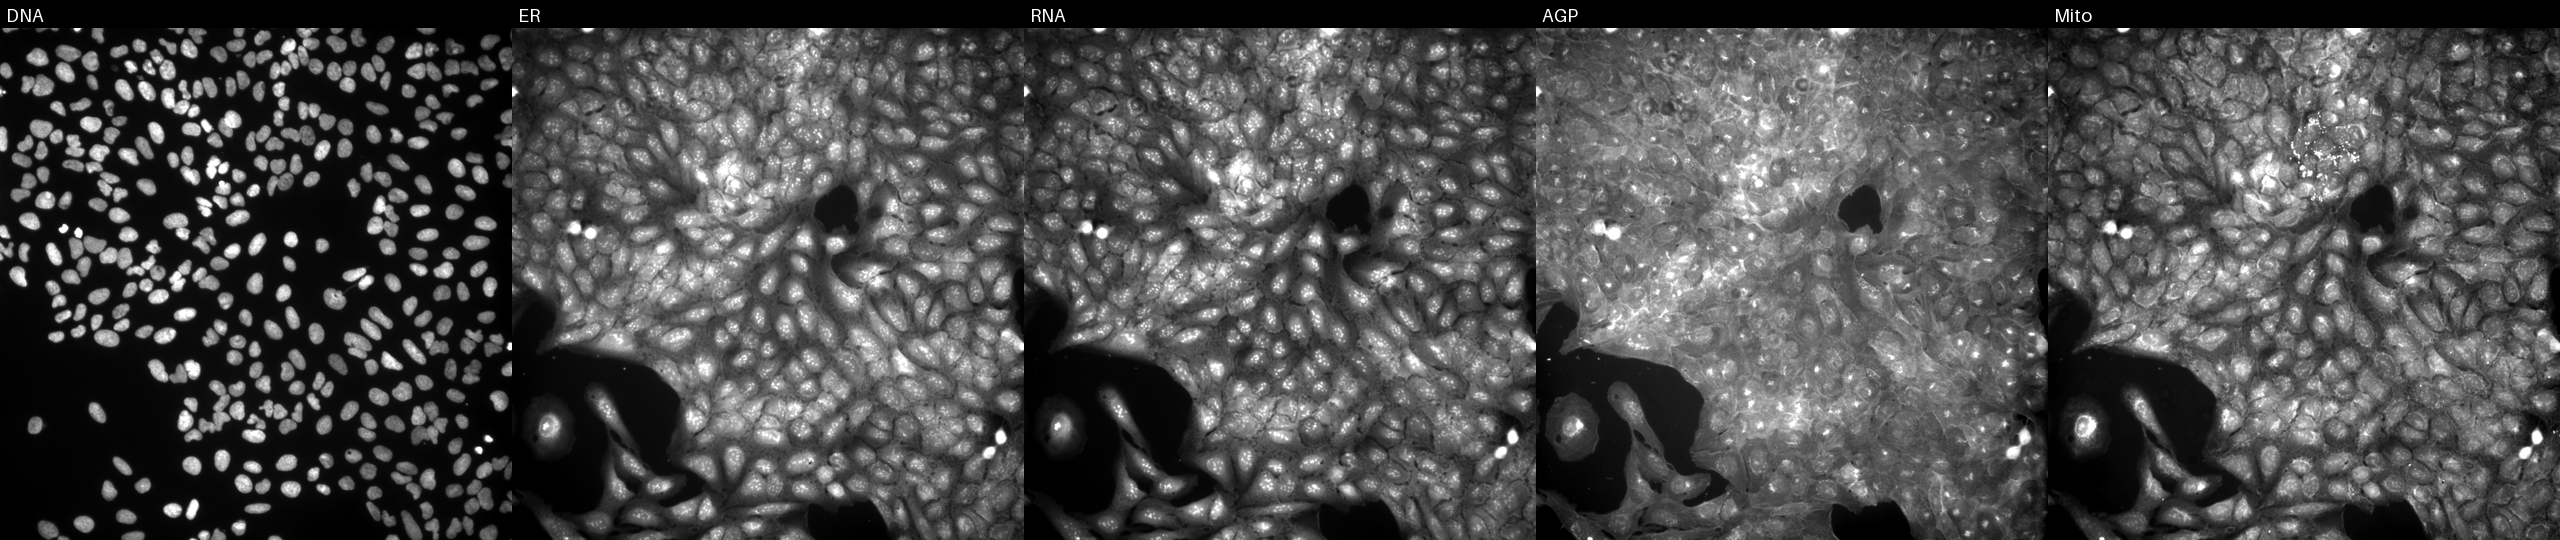
High-content fluorescence microscopy (Cell Painting). Cell line: U2OS. Perturbation: exposed to a small-molecule compound (InChIKey CPGVYFCTSGTLHE-UHFFFAOYSA-N) [SMILES: C=c1[nH]n(-c2ccc(Cl)c(Cl)c2)c(=O)c1=Cc1cccs1]. Panels show, left to right, DNA (nuclei); ER (endoplasmic reticulum); RNA (nucleoli and cytoplasmic RNA); AGP (actin cytoskeleton, Golgi, and plasma membrane); Mito (mitochondria). Source 9, plate GR00003382, well D33.